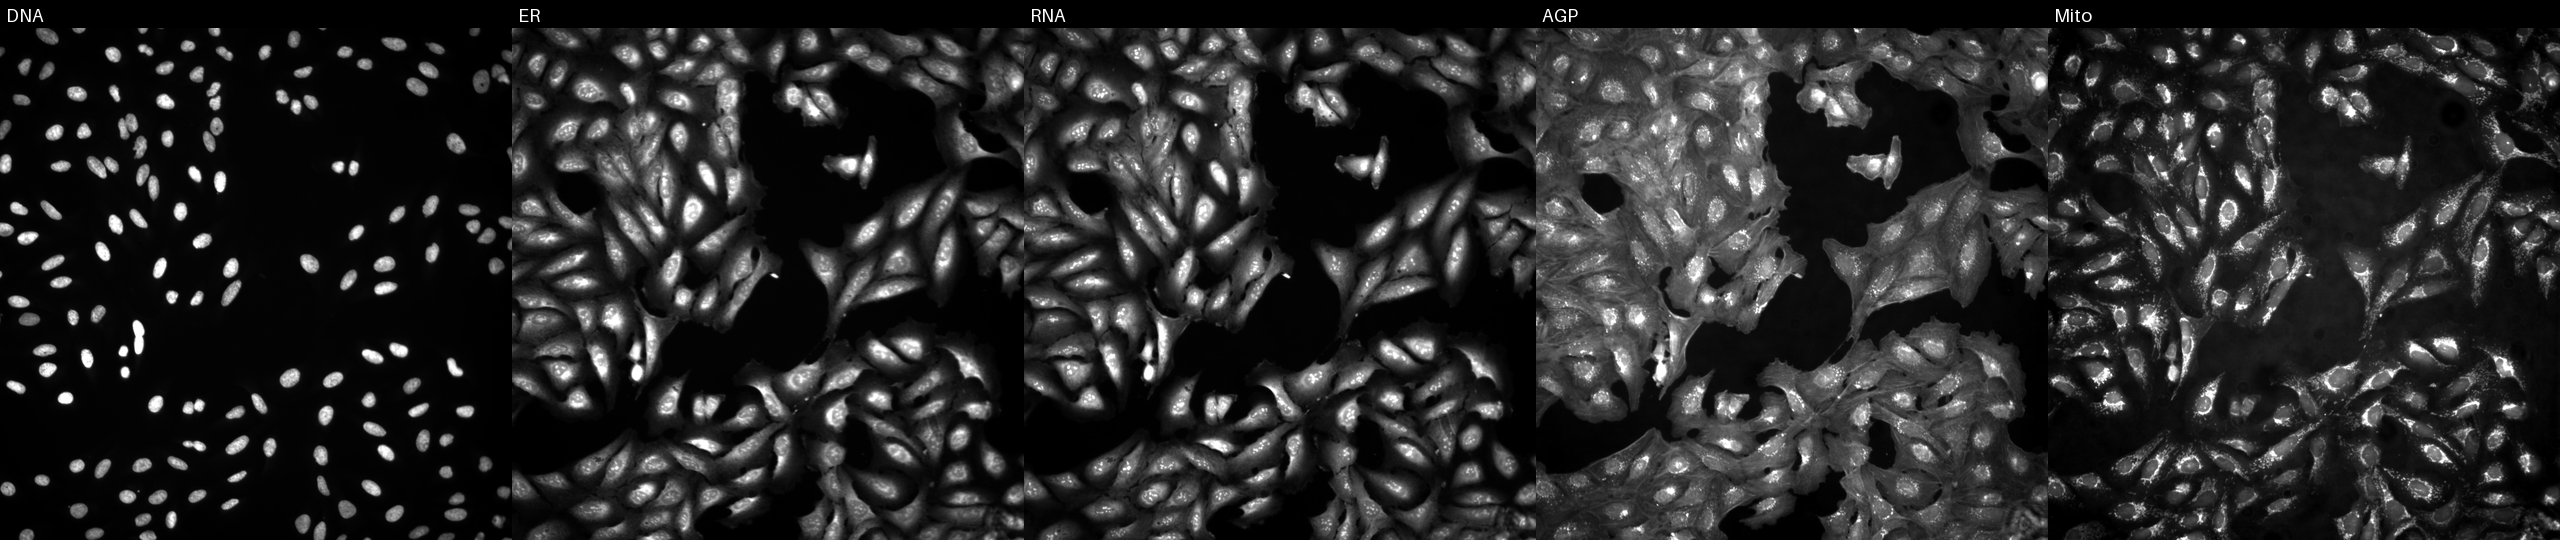
U2OS cells, Cell Painting assay, in an empty control well (no perturbation). The five panels, left to right, show Hoechst 33342, concanavalin A, SYTO 14, phalloidin and WGA, MitoTracker. Each panel is percentile-stretched 16-bit fluorescence. Source 4, plate BR00124793, well L16.